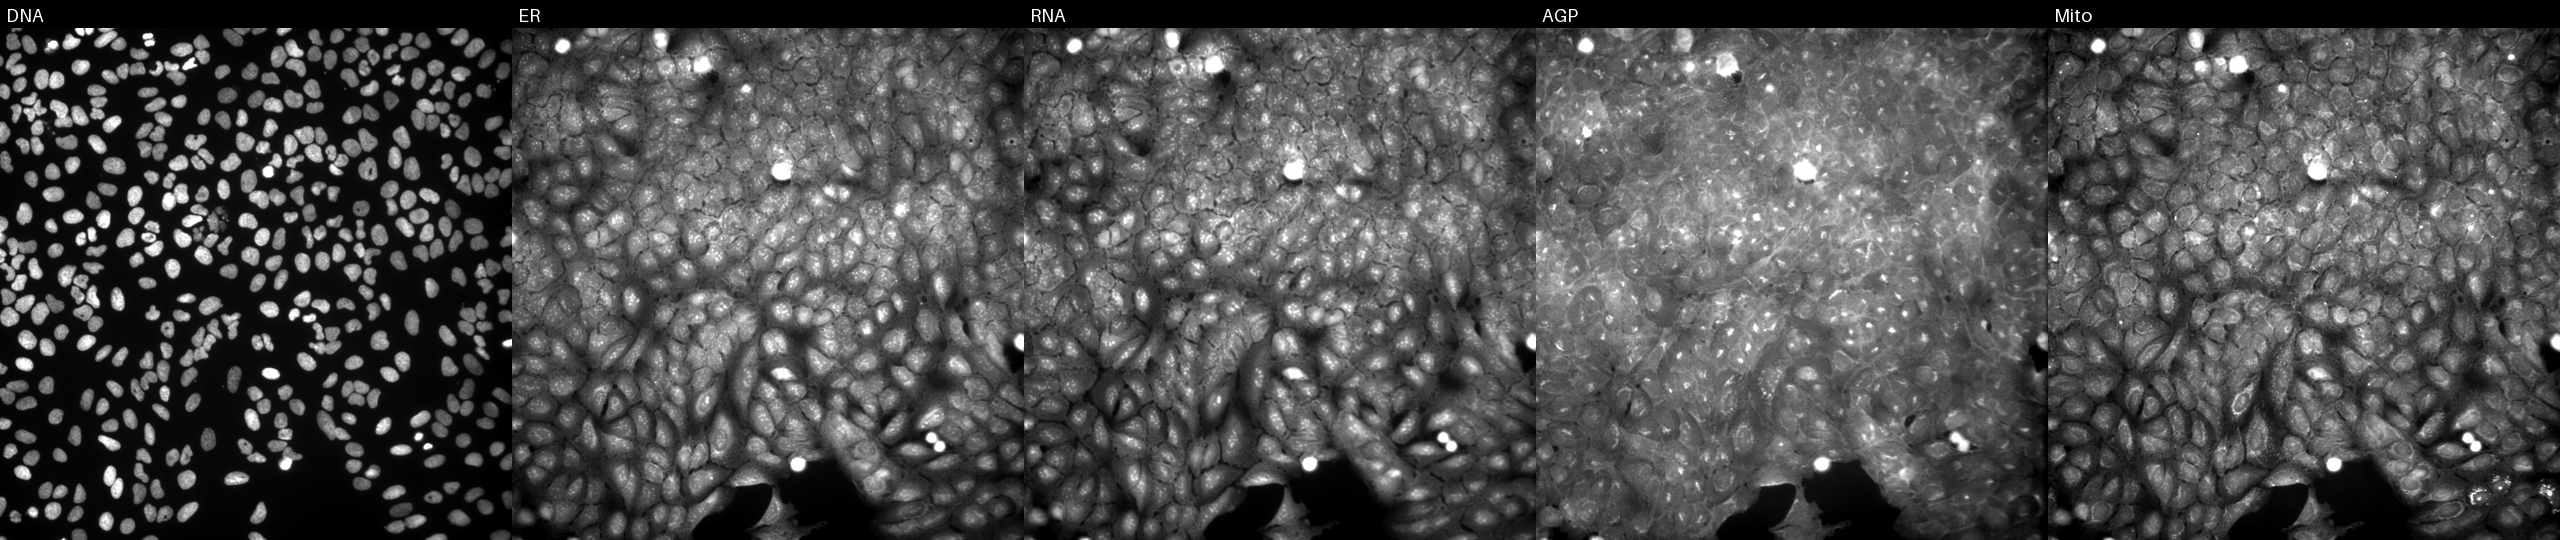
U2OS cells, Cell Painting assay, exposed to a small-molecule compound (InChIKey WLBSULSOUGREFX-UHFFFAOYSA-N). From left to right: Hoechst 33342, concanavalin A, SYTO 14, phalloidin and WGA, MitoTracker. Each panel is percentile-stretched 16-bit fluorescence.